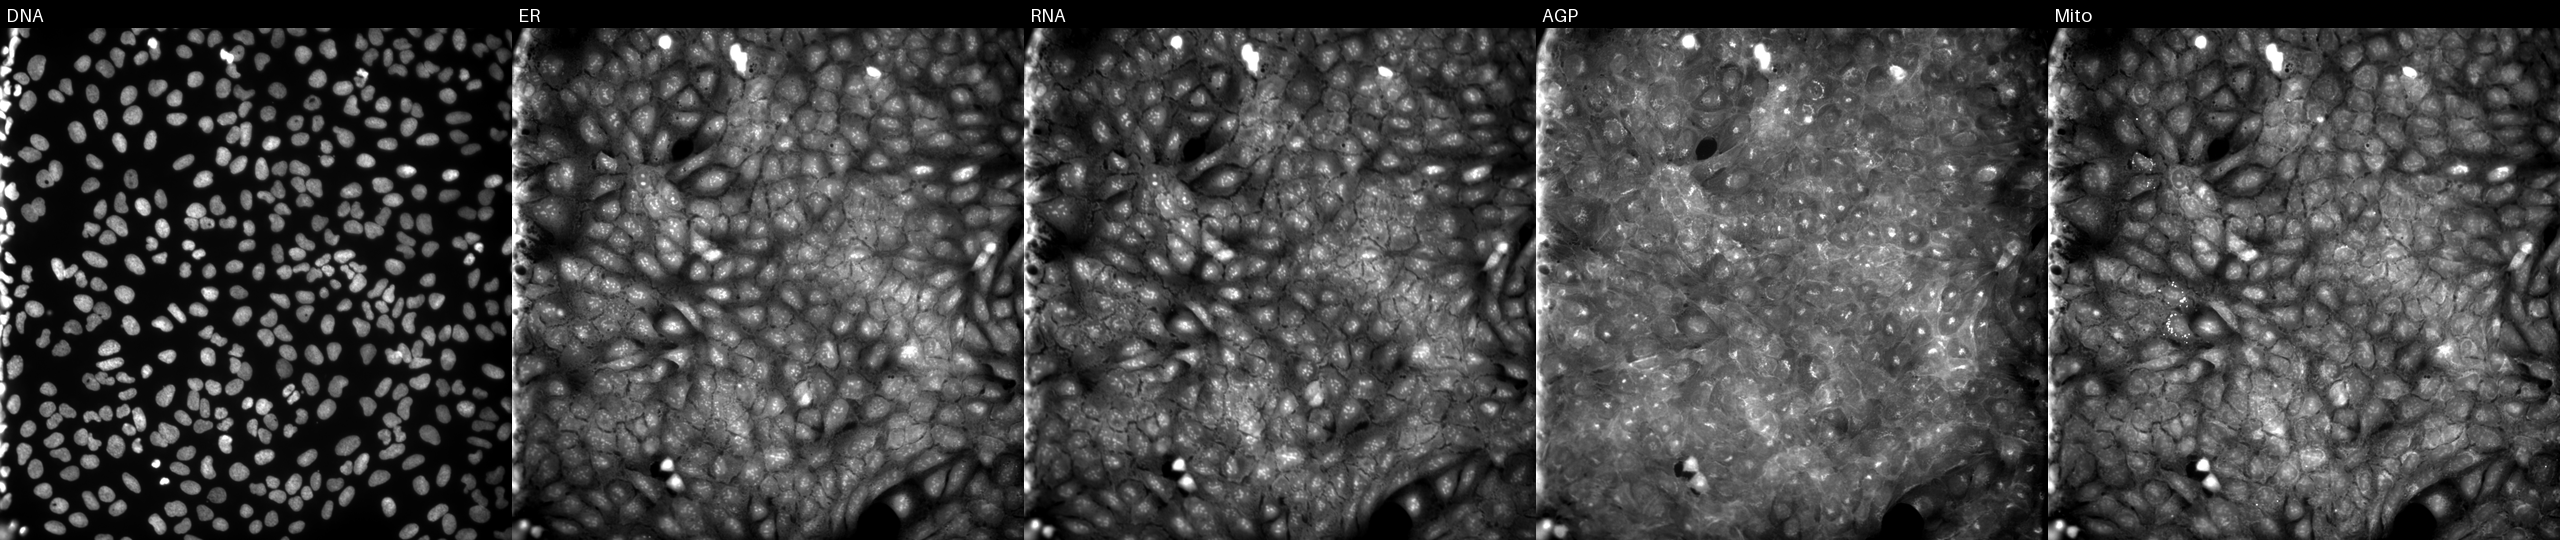
U2OS cells, Cell Painting assay, treated with a small-molecule compound [SMILES: CCOC(=O)CNS(=O)(=O)c1cc(-c2nn(C)c(=O)c3ccccc23)ccc1C]. The five panels, left to right, show DNA, ER, RNA, AGP, and Mito. Each panel is percentile-stretched 16-bit fluorescence.